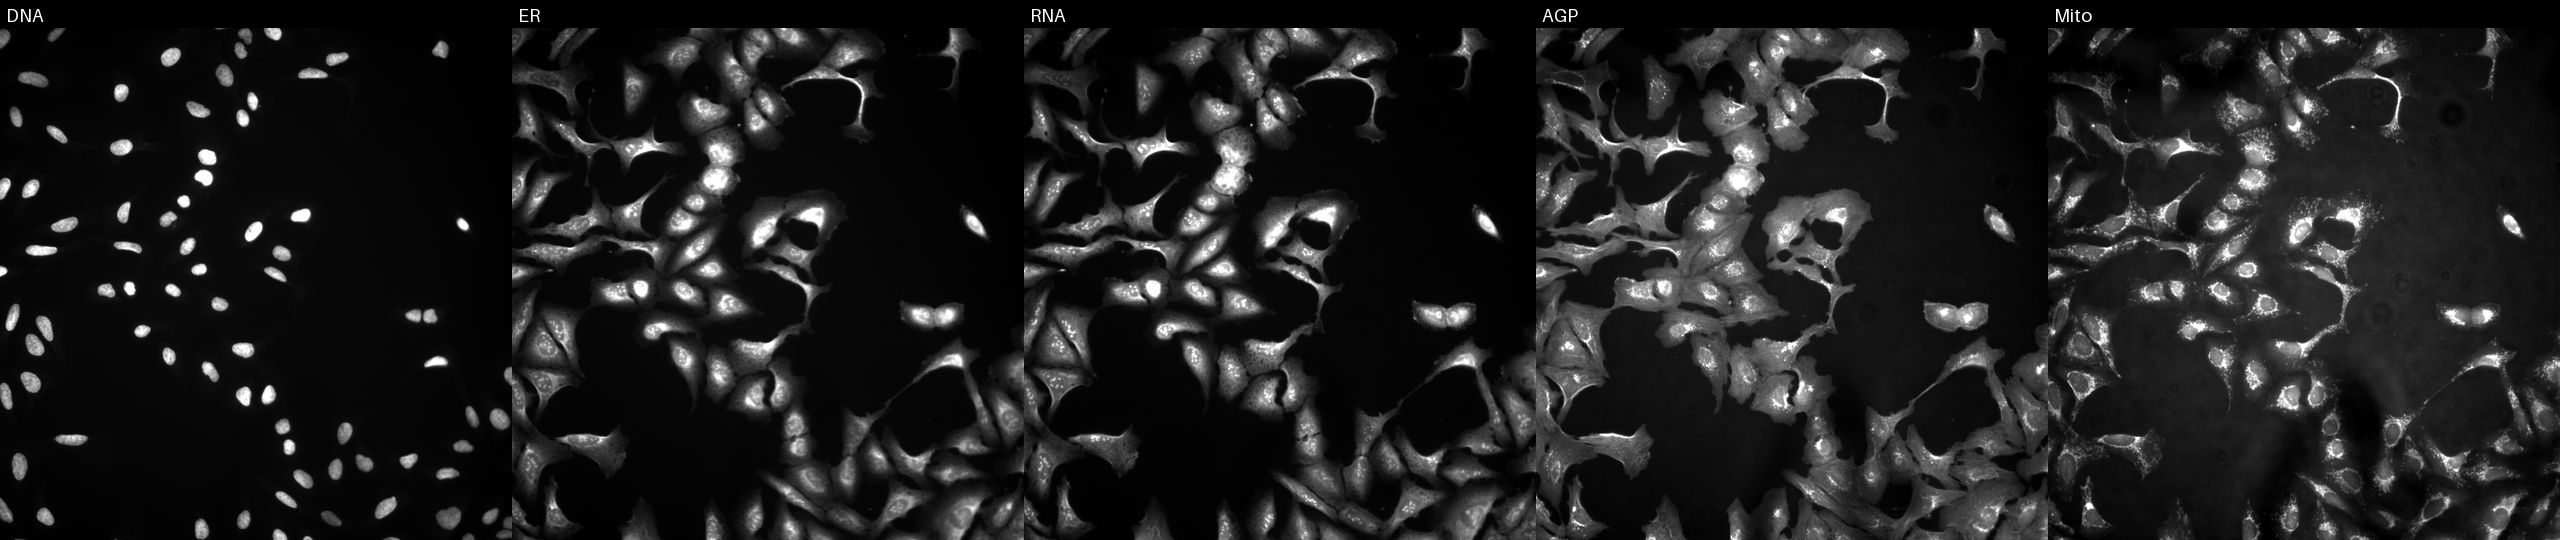
Channels (left→right): Hoechst 33342, concanavalin A, SYTO 14, phalloidin and WGA, MitoTracker. U2OS osteosarcoma cells transduced with an ORF construct for EFHB. Cell Painting assay, JUMP-CP dataset.